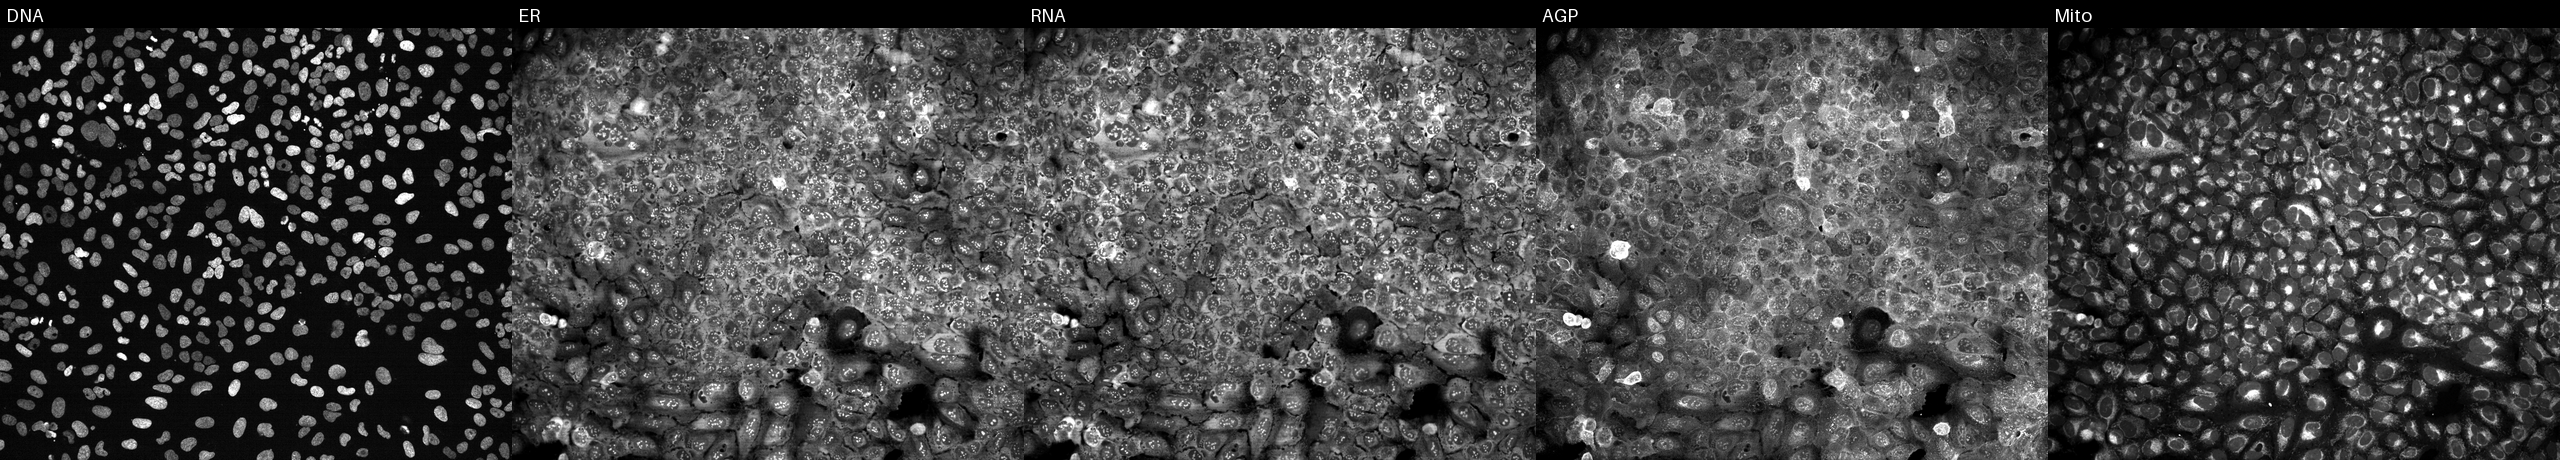
High-content fluorescence microscopy (Cell Painting). Cell line: U2OS. Perturbation: with HADHB knocked out by CRISPR (JUMP id JCP2022_803010). Panels show, left to right, Hoechst 33342, concanavalin A, SYTO 14, phalloidin and WGA, MitoTracker. Source 13, plate CP-CC9-R4-04, well H12.